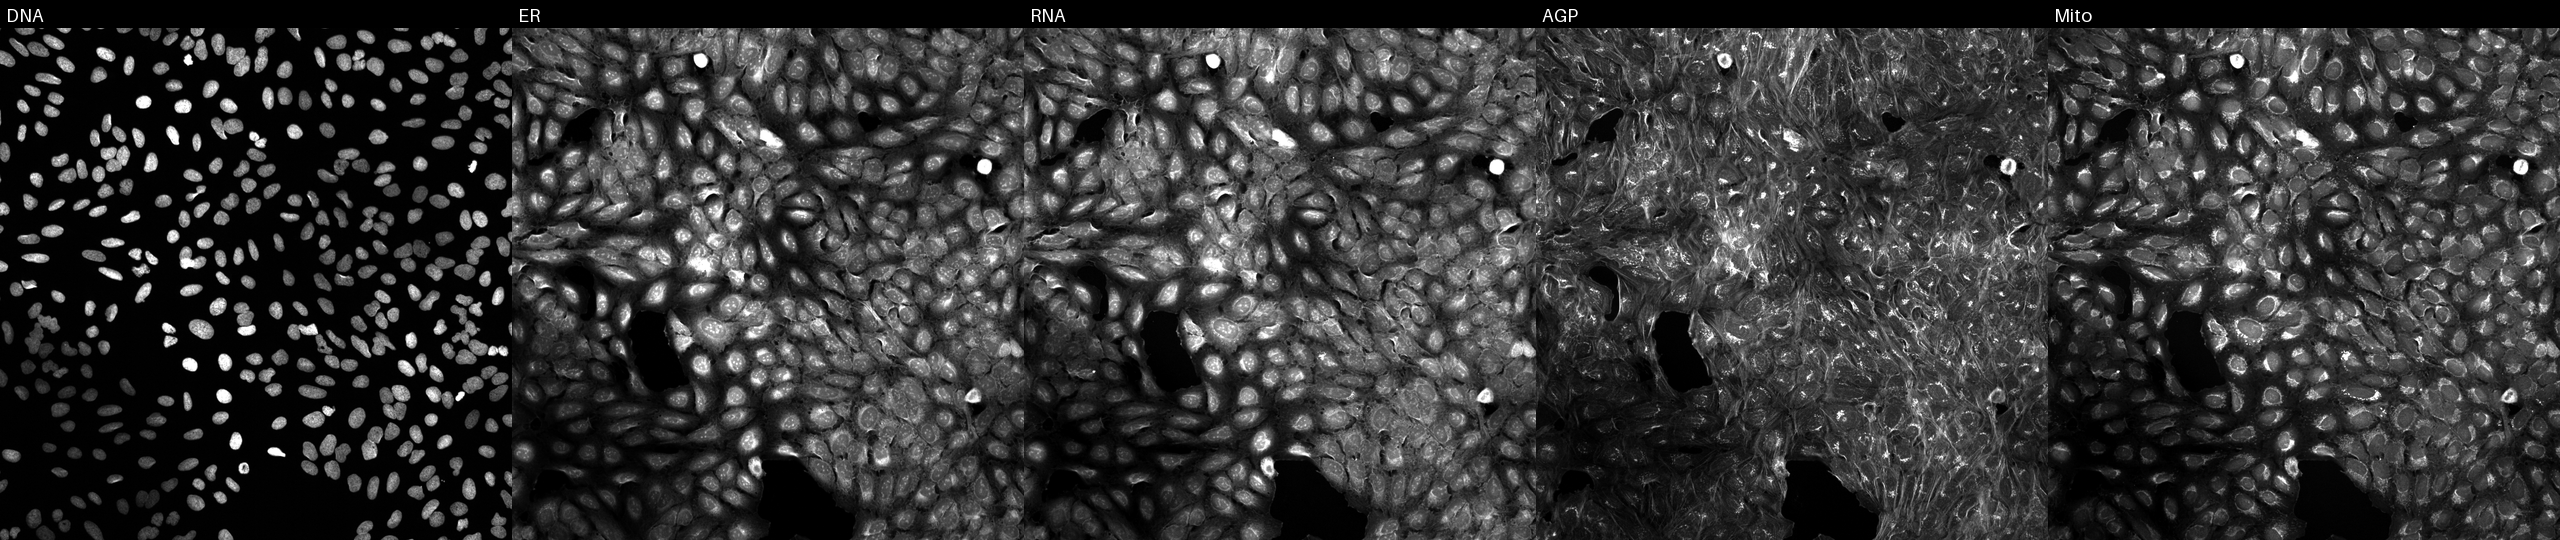
This image strip shows the five Cell Painting channels for a single field of U2OS cells treated with a small-molecule compound [SMILES: O=C(N=c1[nH][nH]cc1-c1cccc(Cl)c1)c1cn2cccnc2n1] (JUMP id JCP2022_024046). Panels show, left to right, DNA (nuclei); ER (endoplasmic reticulum); RNA (nucleoli and cytoplasmic RNA); AGP (actin cytoskeleton, Golgi, and plasma membrane); Mito (mitochondria).